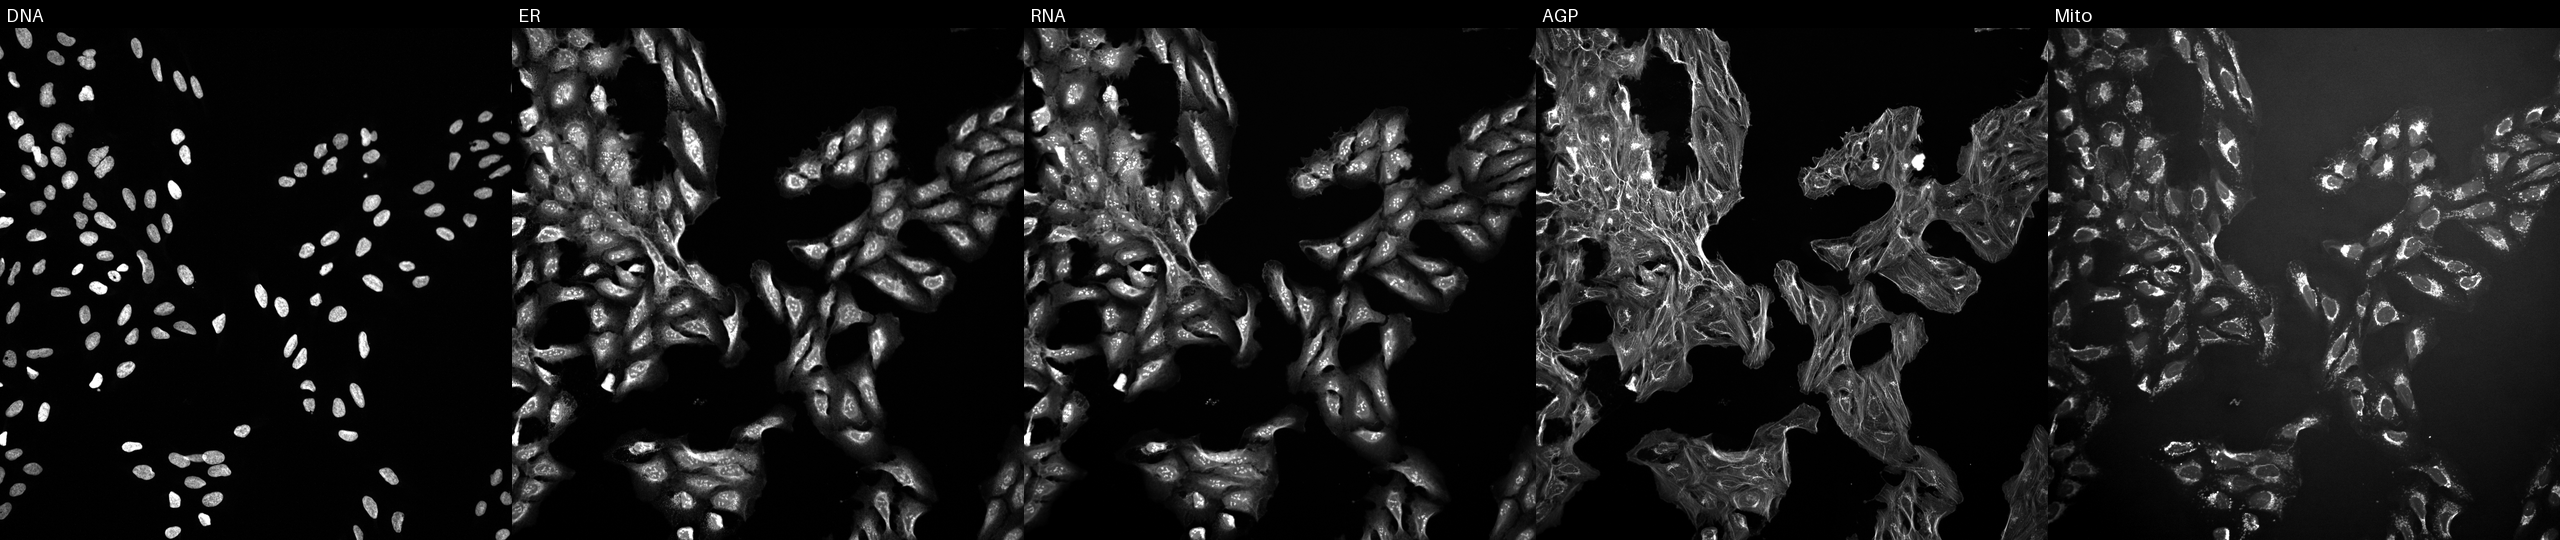
This image strip shows the five Cell Painting channels for a single field of U2OS cells treated with a small-molecule compound (InChIKey VUIRVWPJNKZOSS-UHFFFAOYSA-N) (JUMP id JCP2022_096342). The five panels, left to right, show DNA, ER, RNA, AGP, and Mito.